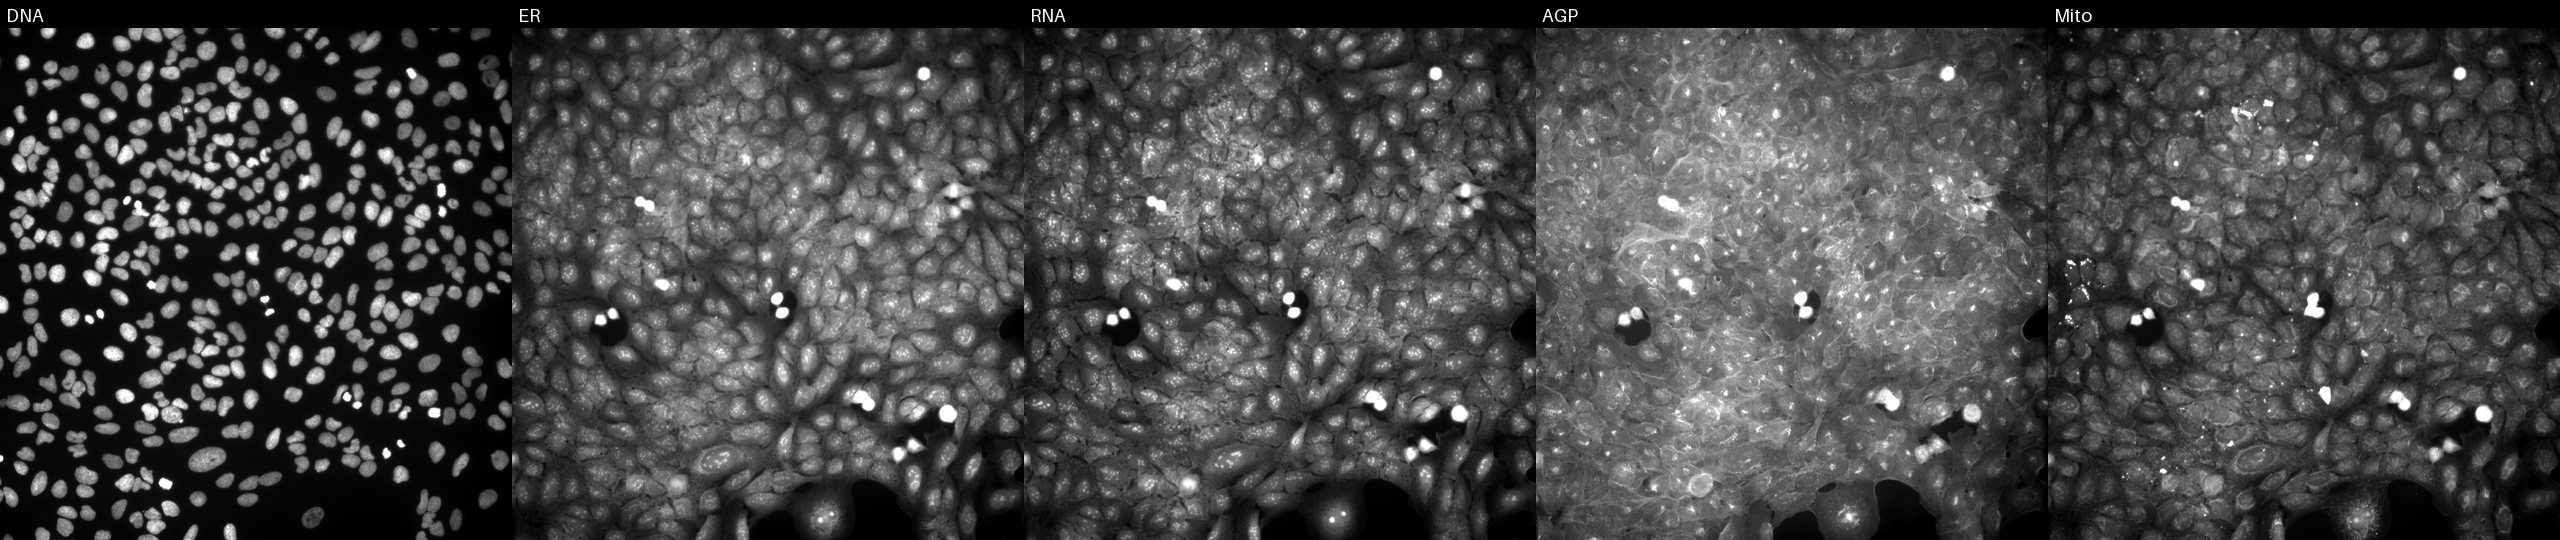
U2OS cells, Cell Painting assay, treated with a small-molecule compound (JUMP id JCP2022_038667). The five panels, left to right, show DNA (nuclei); ER (endoplasmic reticulum); RNA (nucleoli and cytoplasmic RNA); AGP (actin cytoskeleton, Golgi, and plasma membrane); Mito (mitochondria). Each panel is percentile-stretched 16-bit fluorescence. Source 9, plate GR00003381, well T30.